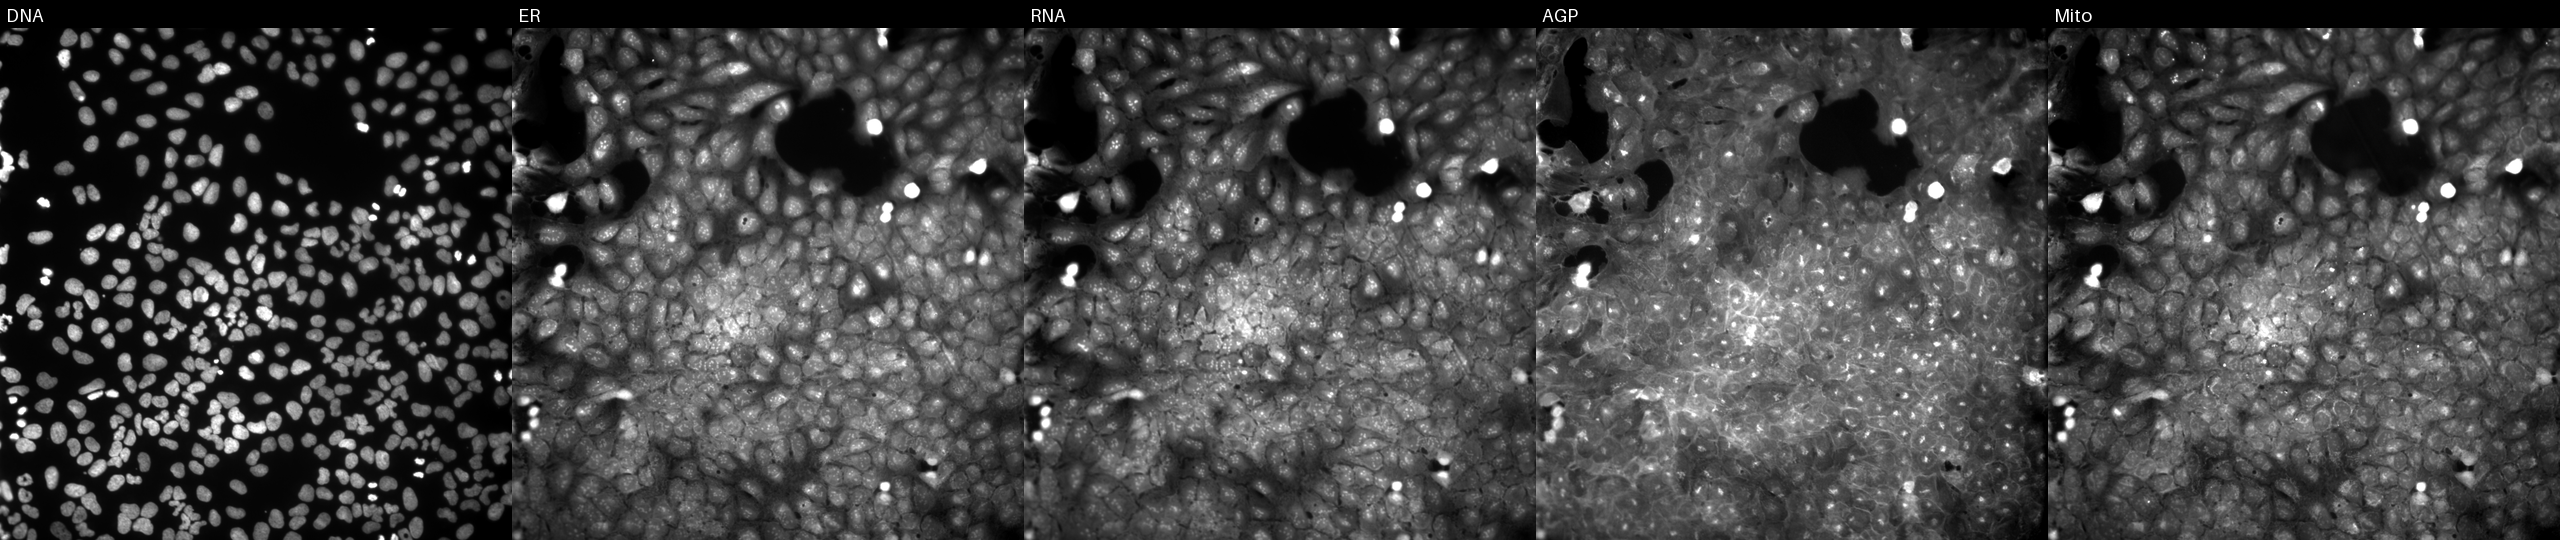
U2OS cells, Cell Painting assay, exposed to a small-molecule compound (InChIKey FVEXFDLDVFOEDM-UHFFFAOYSA-N) [SMILES: O=[N+]([O-])c1ccc2[nH]c(=NCCCO)nc(-c3ccccc3)c2c1] (JUMP id JCP2022_023187). From left to right: DNA, ER, RNA, AGP, and Mito. Each panel is percentile-stretched 16-bit fluorescence.